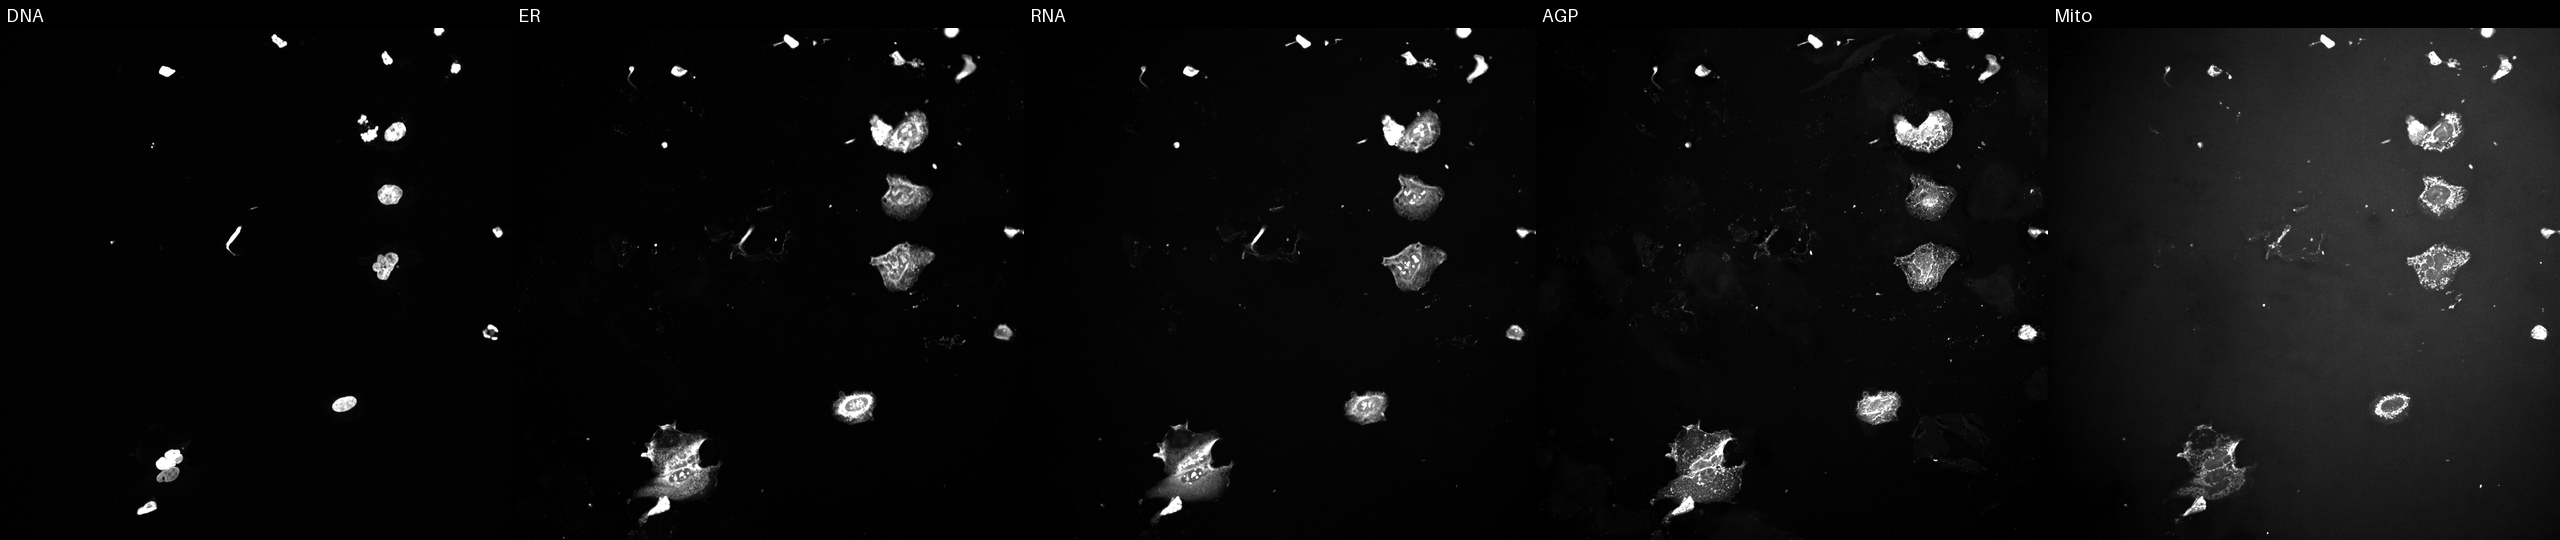
U2OS cells, Cell Painting assay, exposed to a small-molecule compound (InChIKey MTJHLONVHHPNSI-UHFFFAOYSA-N). Panels show, left to right, Hoechst 33342, concanavalin A, SYTO 14, phalloidin and WGA, MitoTracker. Each panel is percentile-stretched 16-bit fluorescence. Source 10, plate Dest210803-153958, well M15.